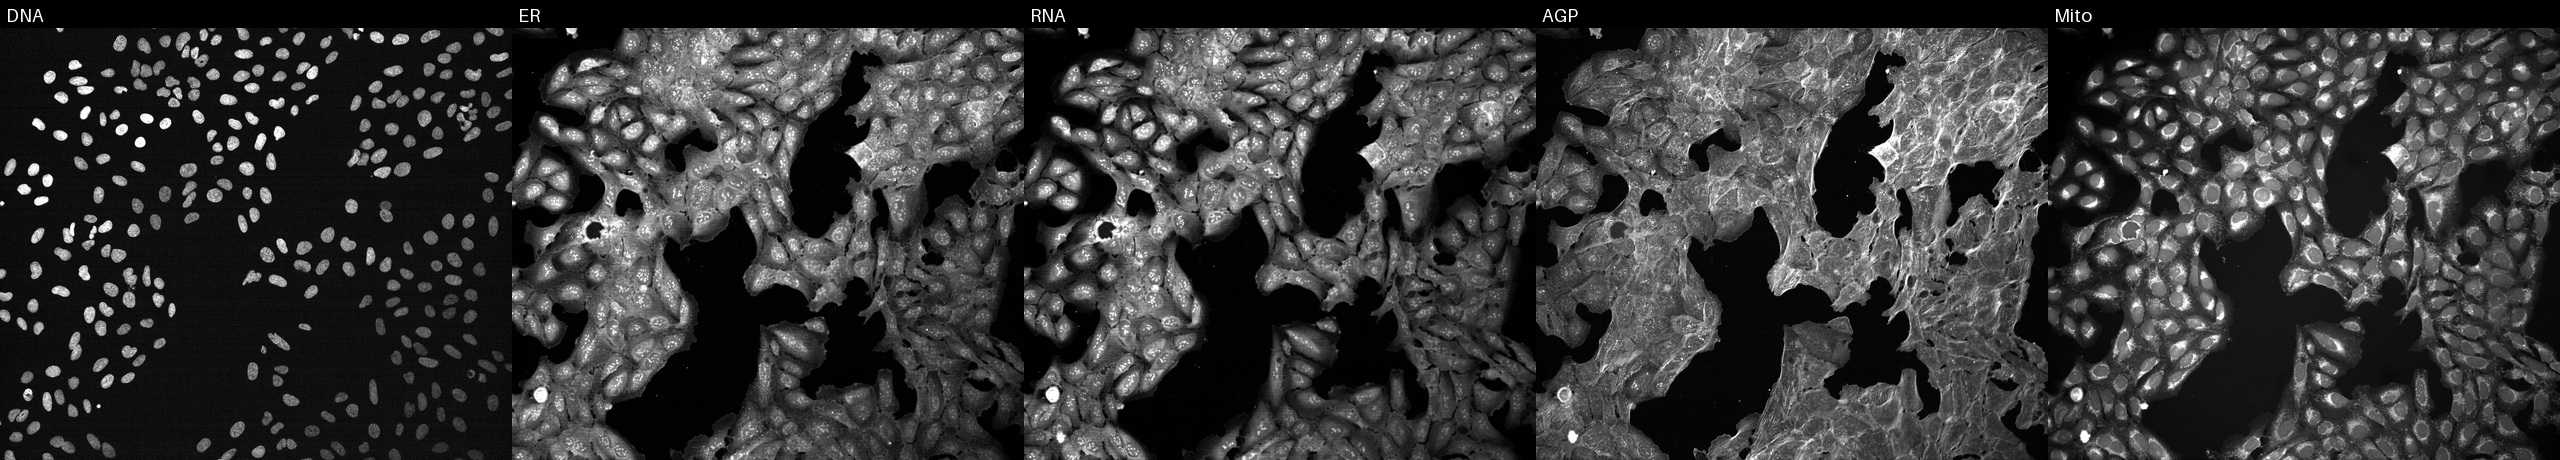
JUMP Cell Painting — TARGET2 plate. U2OS cells perturbed with a small-molecule compound (InChIKey HQGWKNGAKBPTBX-UHFFFAOYSA-N) (JUMP id JCP2022_031861). From left to right: DNA, ER, RNA, AGP, and Mito. Source 7, plate CP3-SC1-25, well K18.